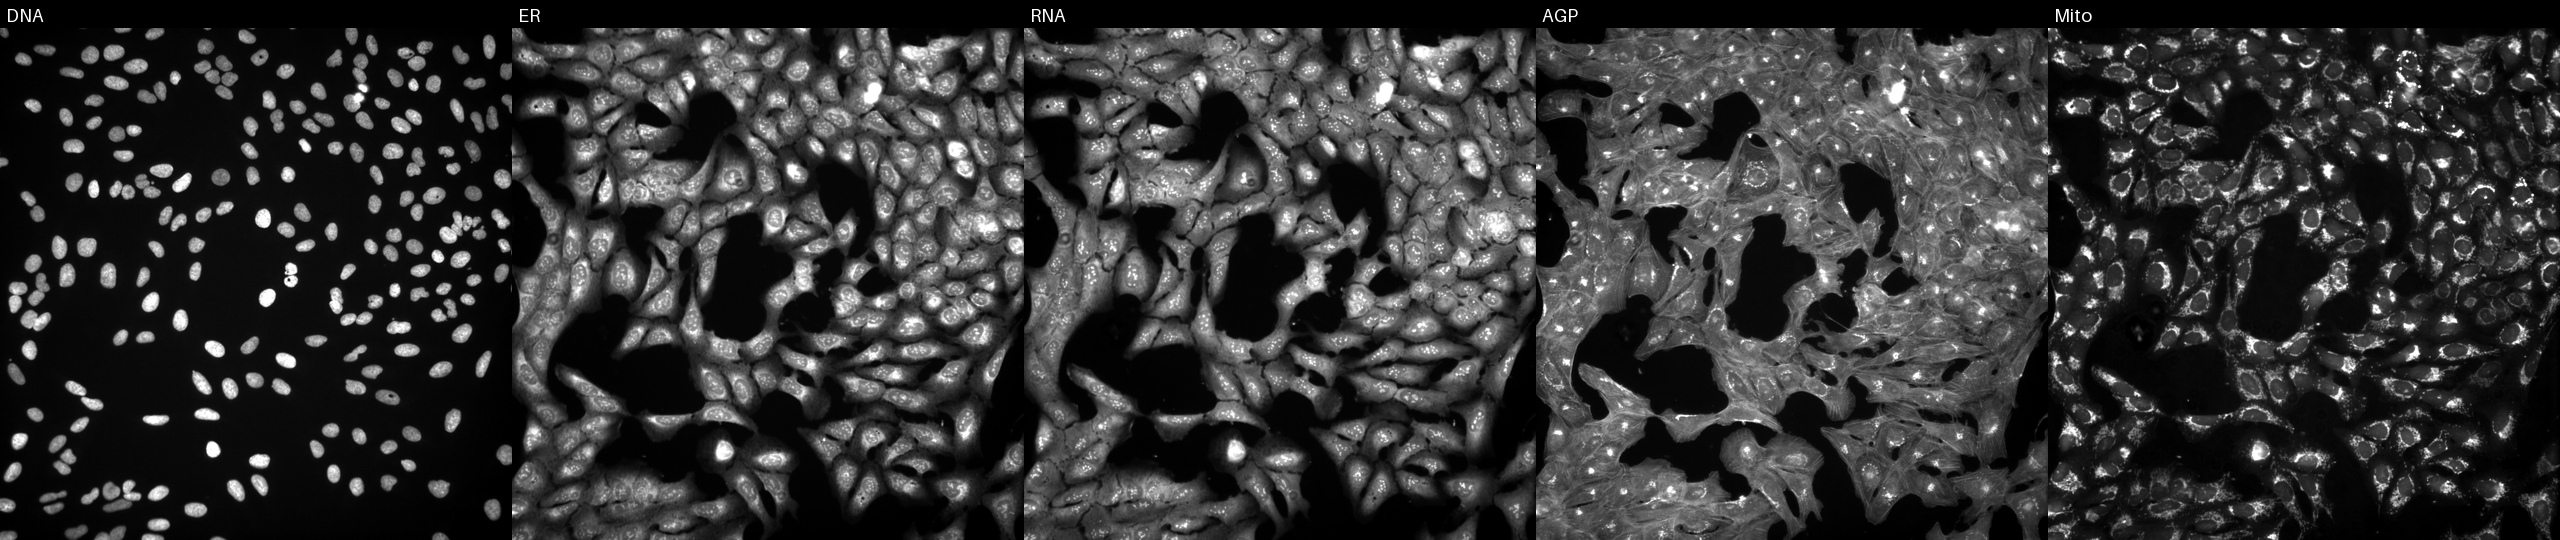
Five-channel Cell Painting image of U2OS cells perturbed with a small-molecule compound (InChIKey QOXVHOUPUCYOKZ-UHFFFAOYSA-N) (JUMP id JCP2022_074926). Panels show, left to right, DNA, ER, RNA, AGP, and Mito. Source 3, plate BR5867a3, well M18.